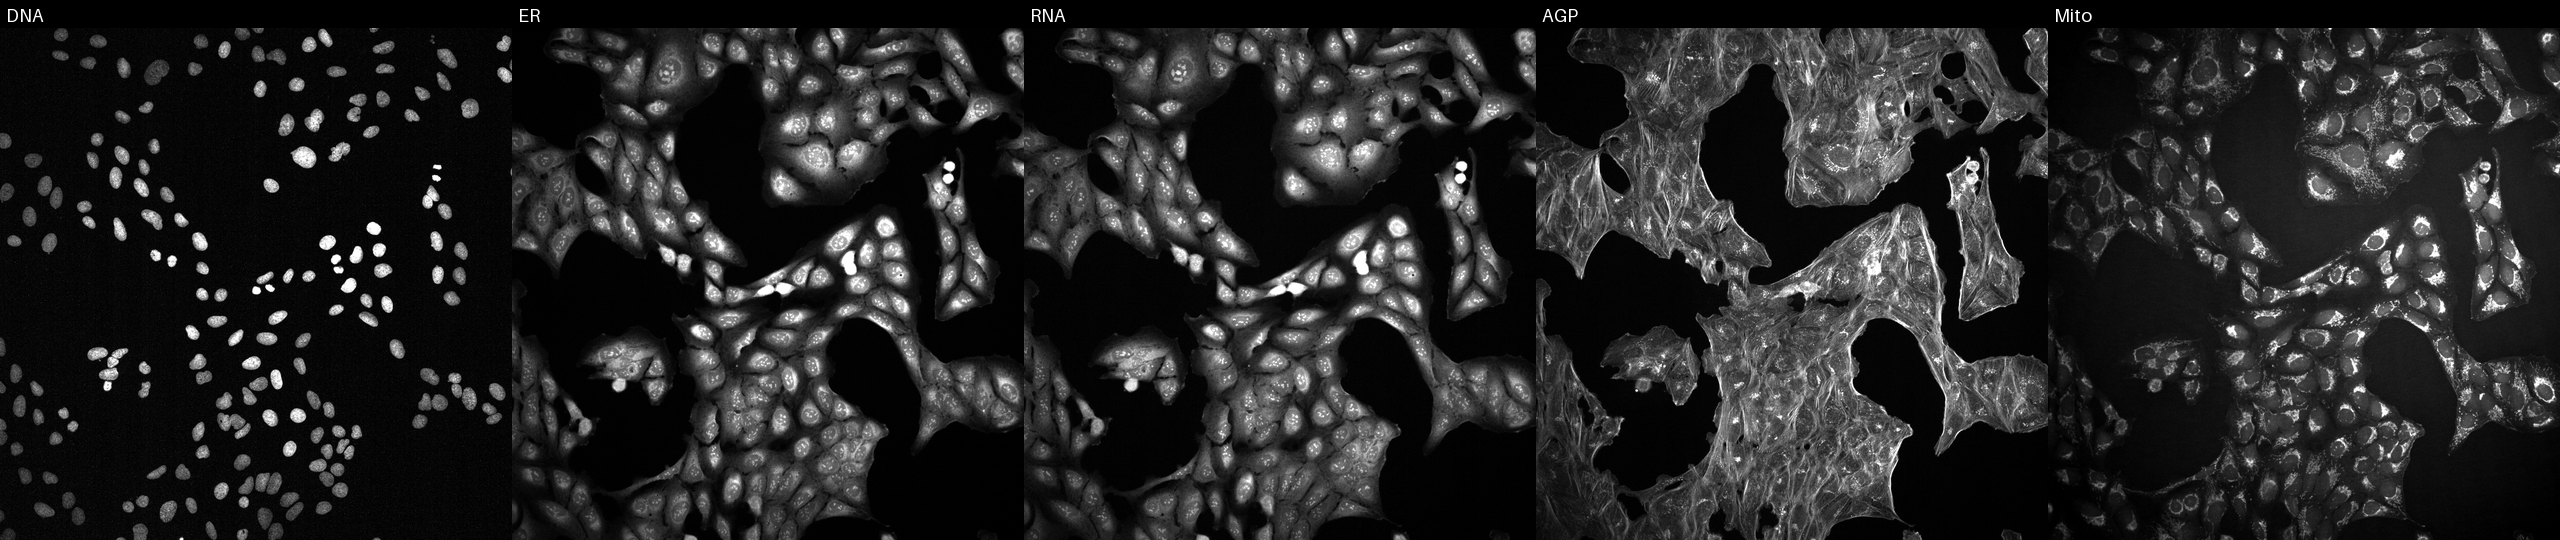
Panels show, left to right, Hoechst 33342, concanavalin A, SYTO 14, phalloidin and WGA, MitoTracker. U2OS osteosarcoma cells exposed to DMSO alone as a negative control. Cell Painting assay, JUMP-CP dataset. Source 2, plate 1053599503, well H02.